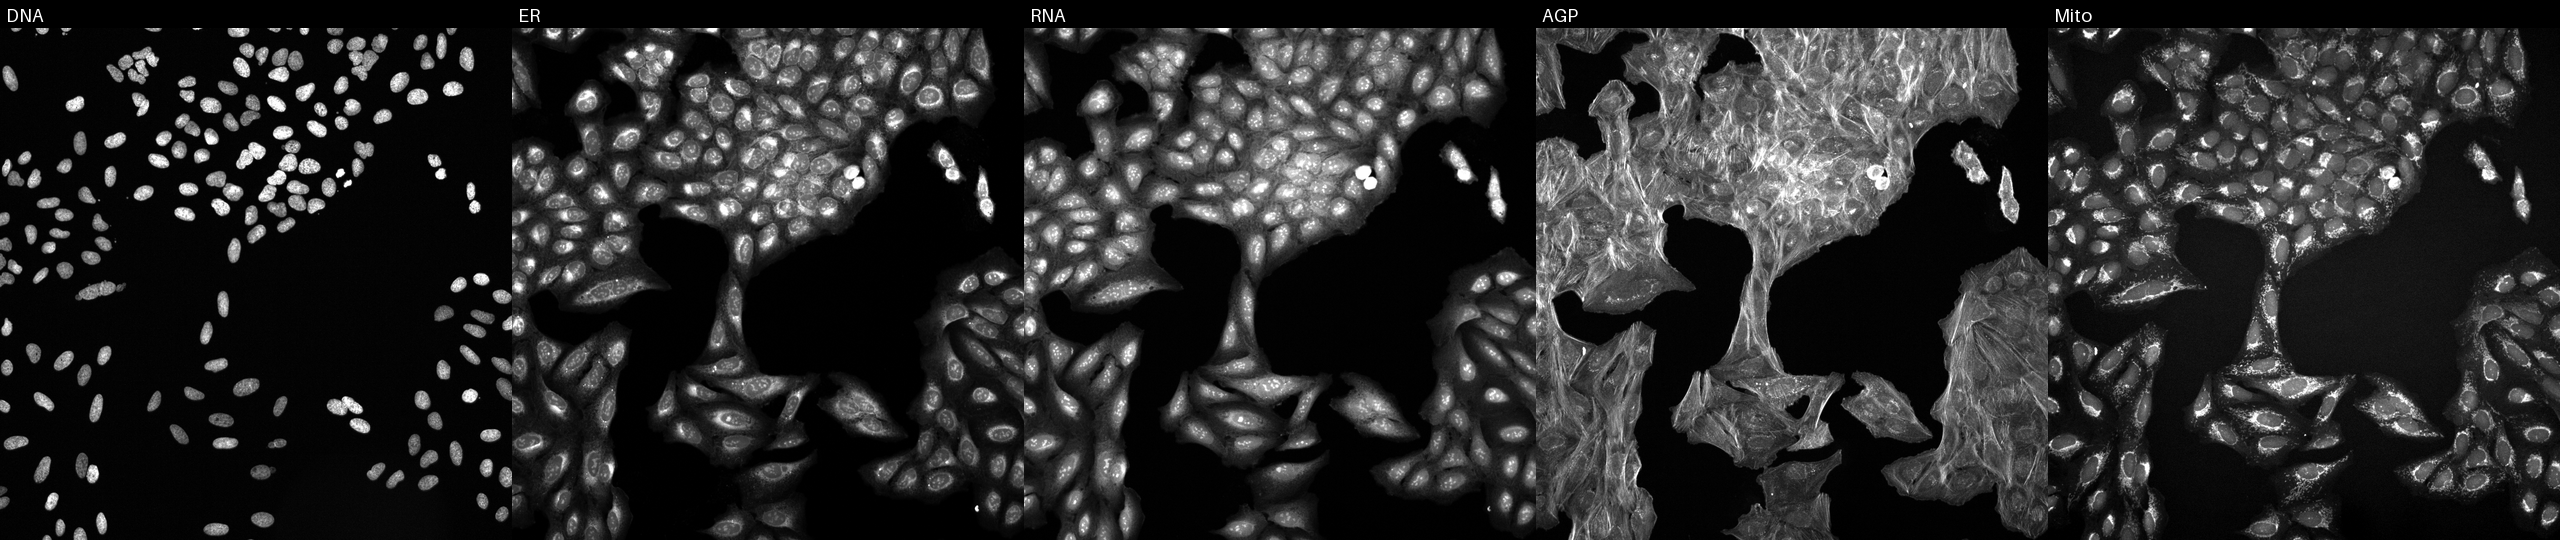
High-content fluorescence microscopy (Cell Painting). Cell line: U2OS. Perturbation: exposed to a small-molecule compound (InChIKey MENNDDDTIIZDDN-UHFFFAOYSA-N) [SMILES: Cc1cc(C)nc(SCC(=O)N=c2[nH]cc(Cc3cccc4ccccc34)s2)n1] (JUMP id JCP2022_053626). From left to right: Hoechst 33342, concanavalin A, SYTO 14, phalloidin and WGA, MitoTracker.